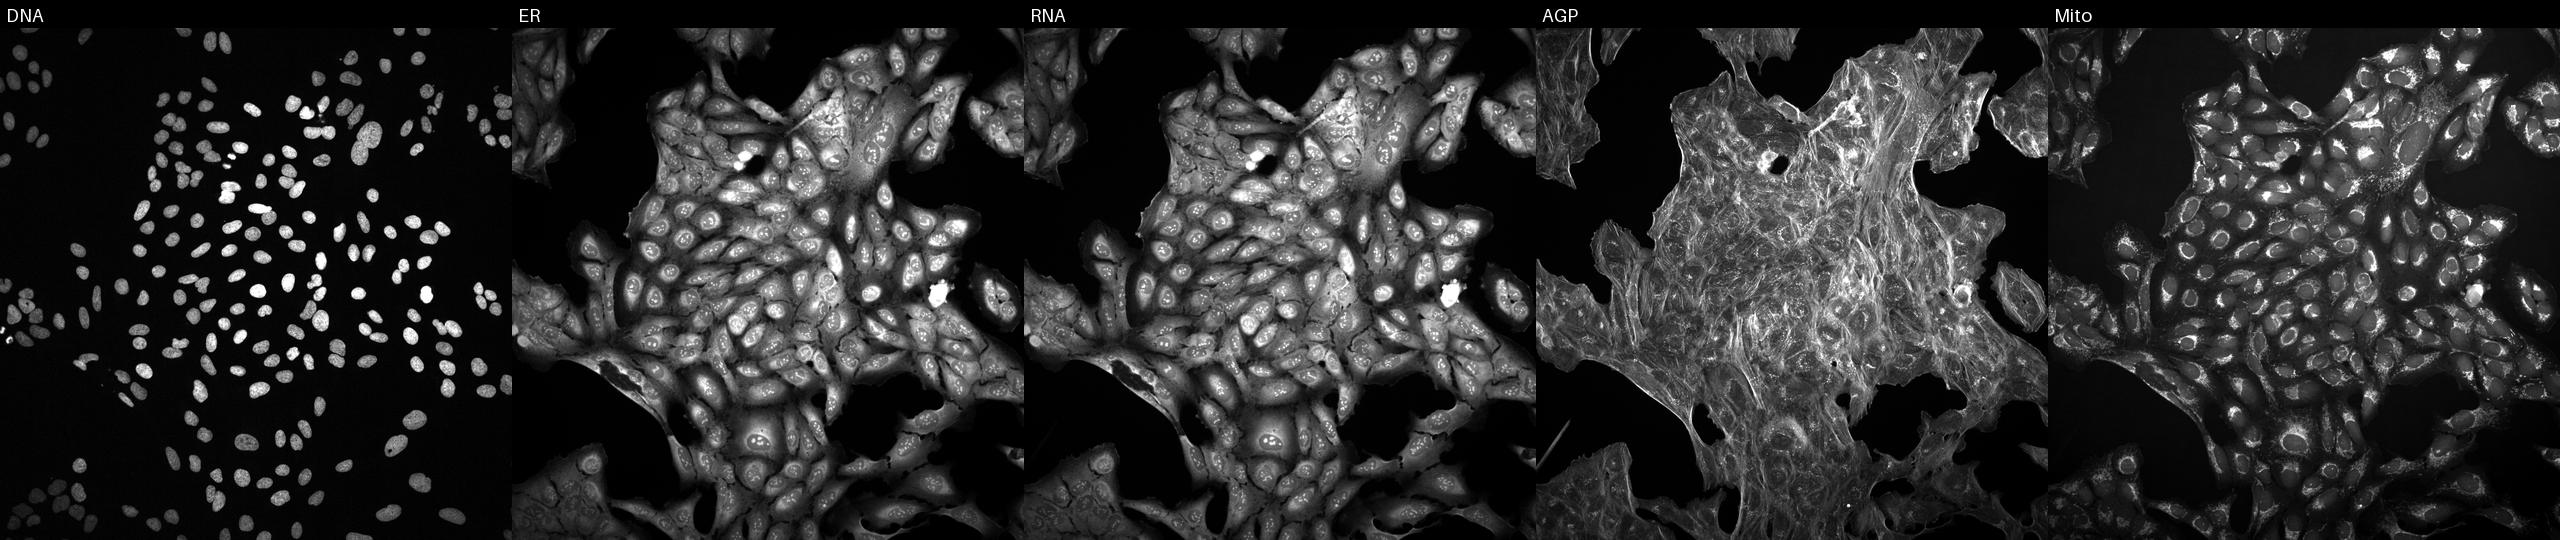
The five panels, left to right, show DNA (nuclei); ER (endoplasmic reticulum); RNA (nucleoli and cytoplasmic RNA); AGP (actin cytoskeleton, Golgi, and plasma membrane); Mito (mitochondria). U2OS osteosarcoma cells perturbed with a small-molecule compound (InChIKey NCEXYHBECQHGNR-UHFFFAOYSA-N) [SMILES: O=C(O)c1cc(N=Nc2ccc(S(=O)(=O)N=c3cccc[nH]3)cc2)ccc1O] (JUMP id JCP2022_058046). Cell Painting assay, JUMP-CP dataset. Source 2, plate 1053597936, well C04.